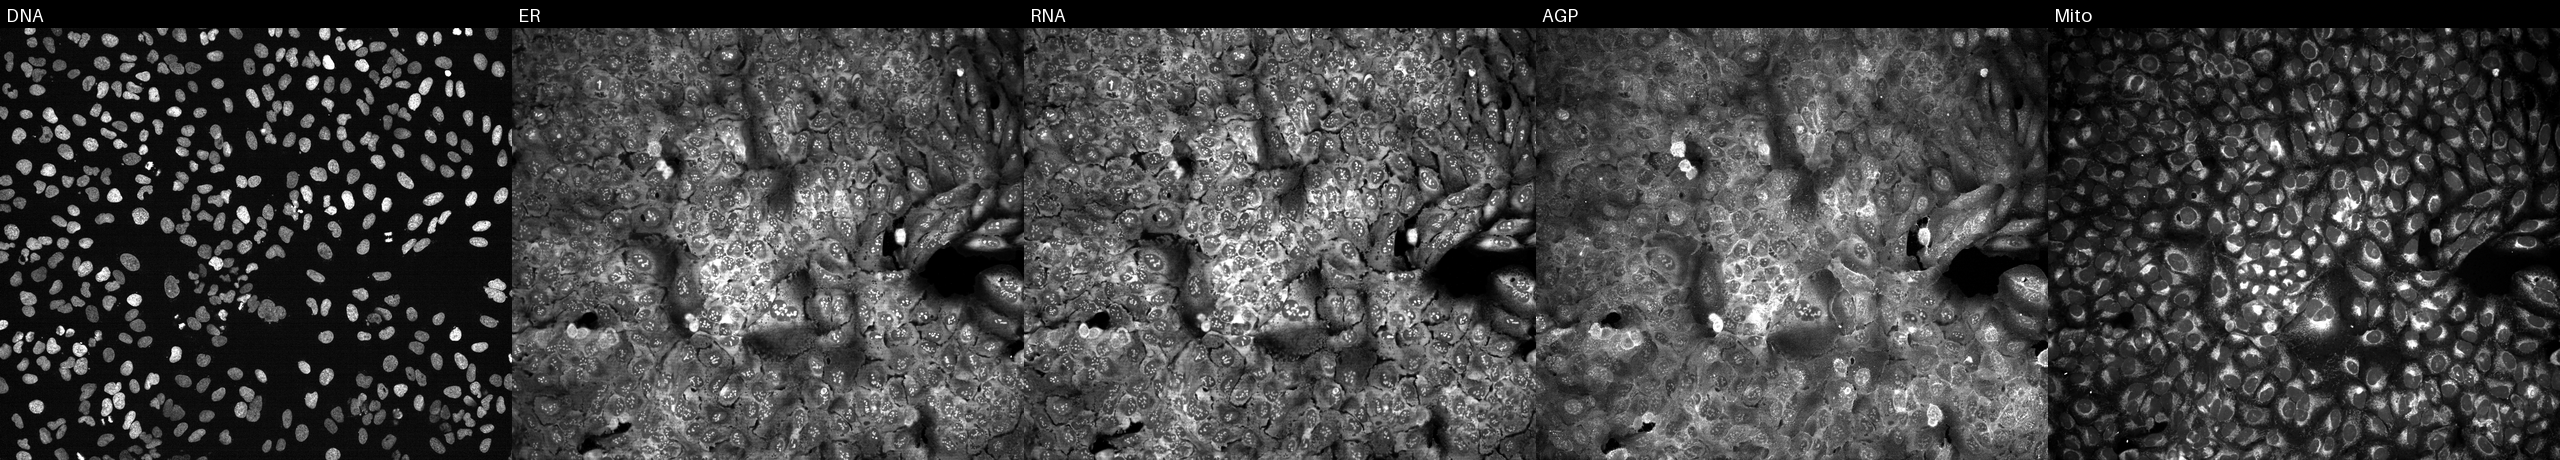
Five-channel Cell Painting image of U2OS cells CRISPR-edited to disrupt RAD51C (JUMP id JCP2022_805809). Panels show, left to right, Hoechst 33342, concanavalin A, SYTO 14, phalloidin and WGA, MitoTracker. Source 13, plate CP-CC9-R4-04, well L11.